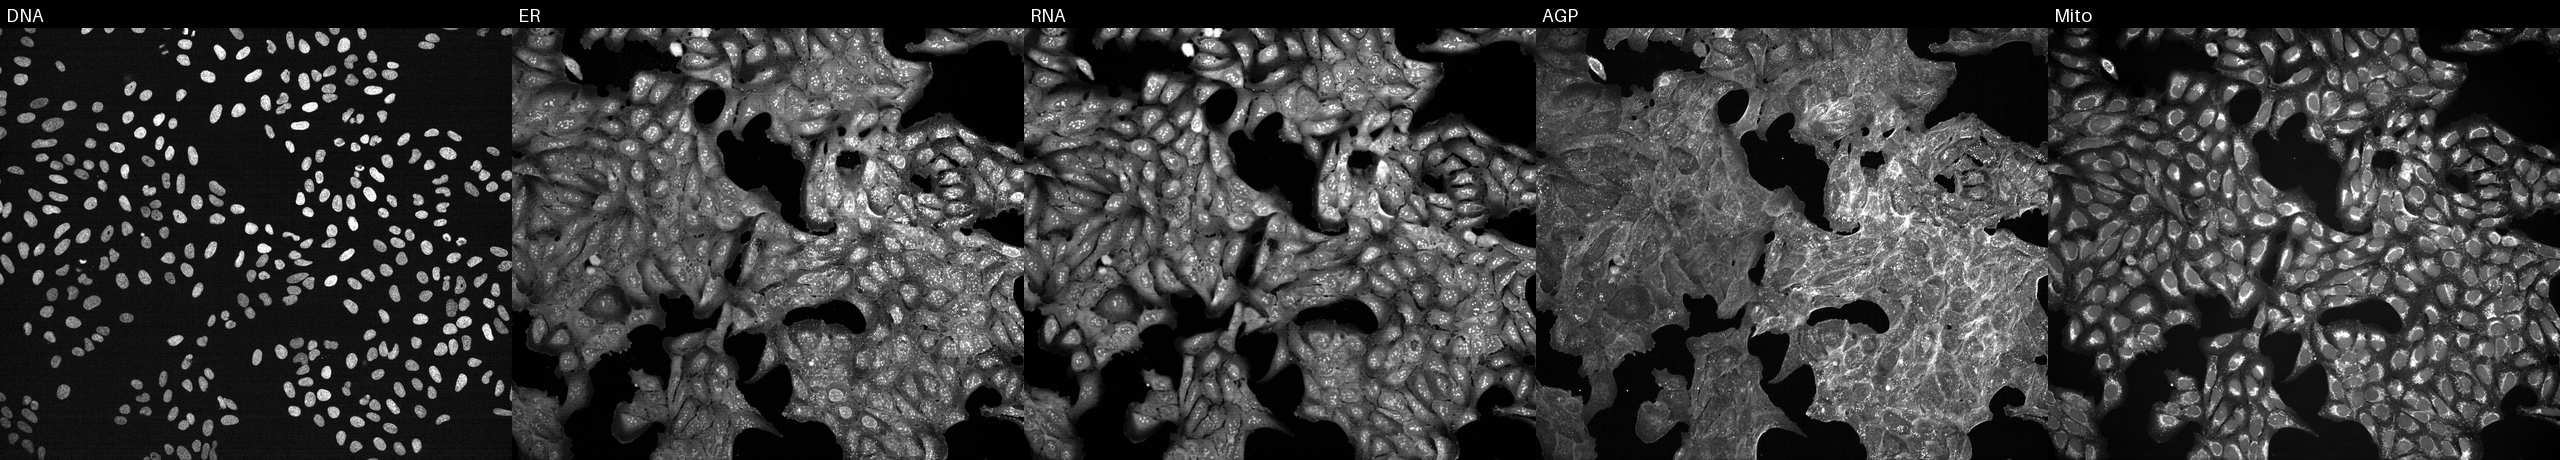
JUMP Cell Painting — TARGET2 plate. U2OS cells treated with a small-molecule compound (InChIKey CEUORZQYGODEFX-UHFFFAOYSA-N) (JUMP id JCP2022_010654). Panels show, left to right, Hoechst 33342, concanavalin A, SYTO 14, phalloidin and WGA, MitoTracker.